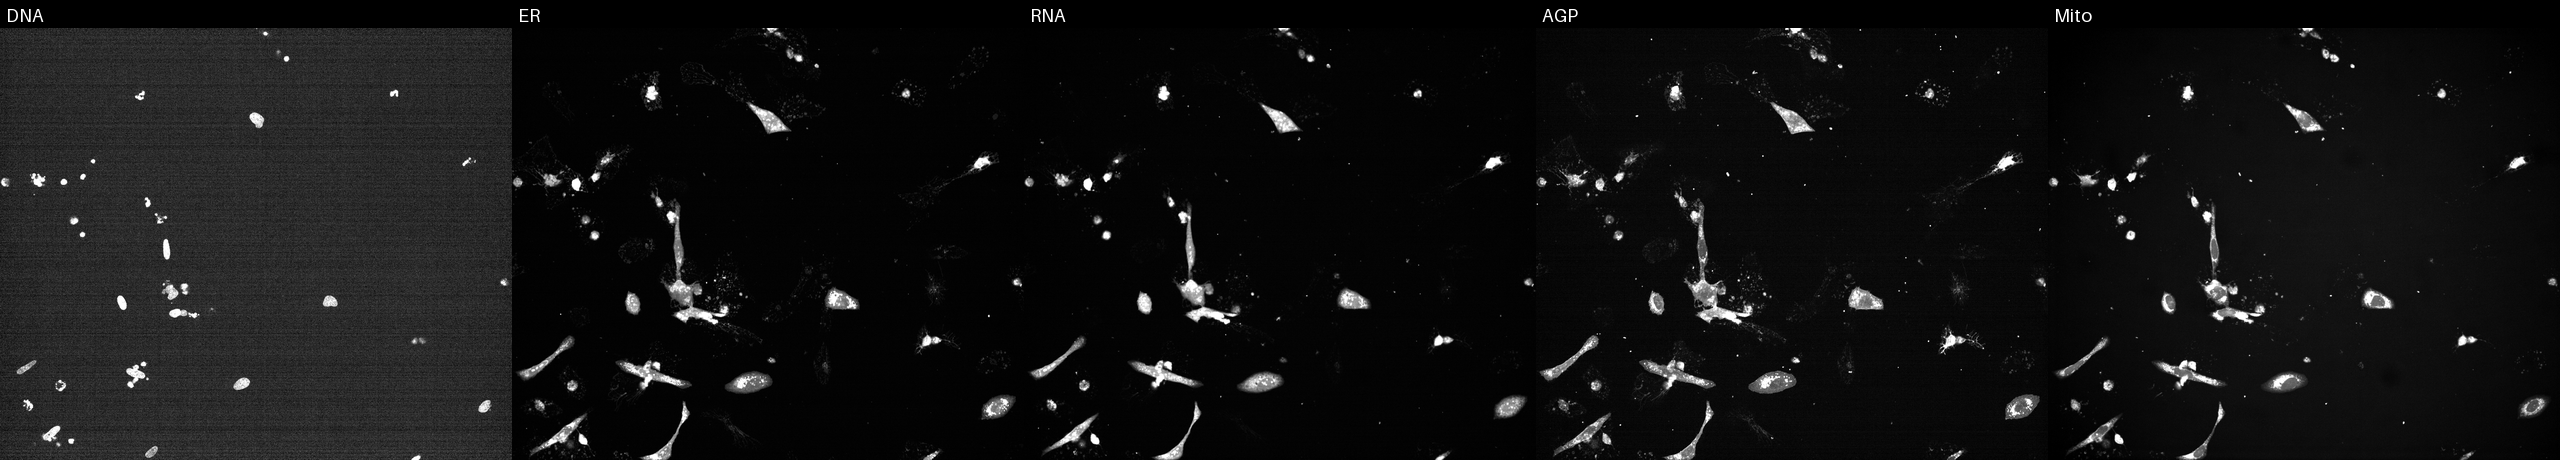
The five panels, left to right, show Hoechst 33342, concanavalin A, SYTO 14, phalloidin and WGA, MitoTracker. U2OS osteosarcoma cells perturbed with a small-molecule compound (InChIKey MJSHVHLADKXCML-UHFFFAOYSA-N) (JUMP id JCP2022_054601). Cell Painting assay, JUMP-CP dataset.